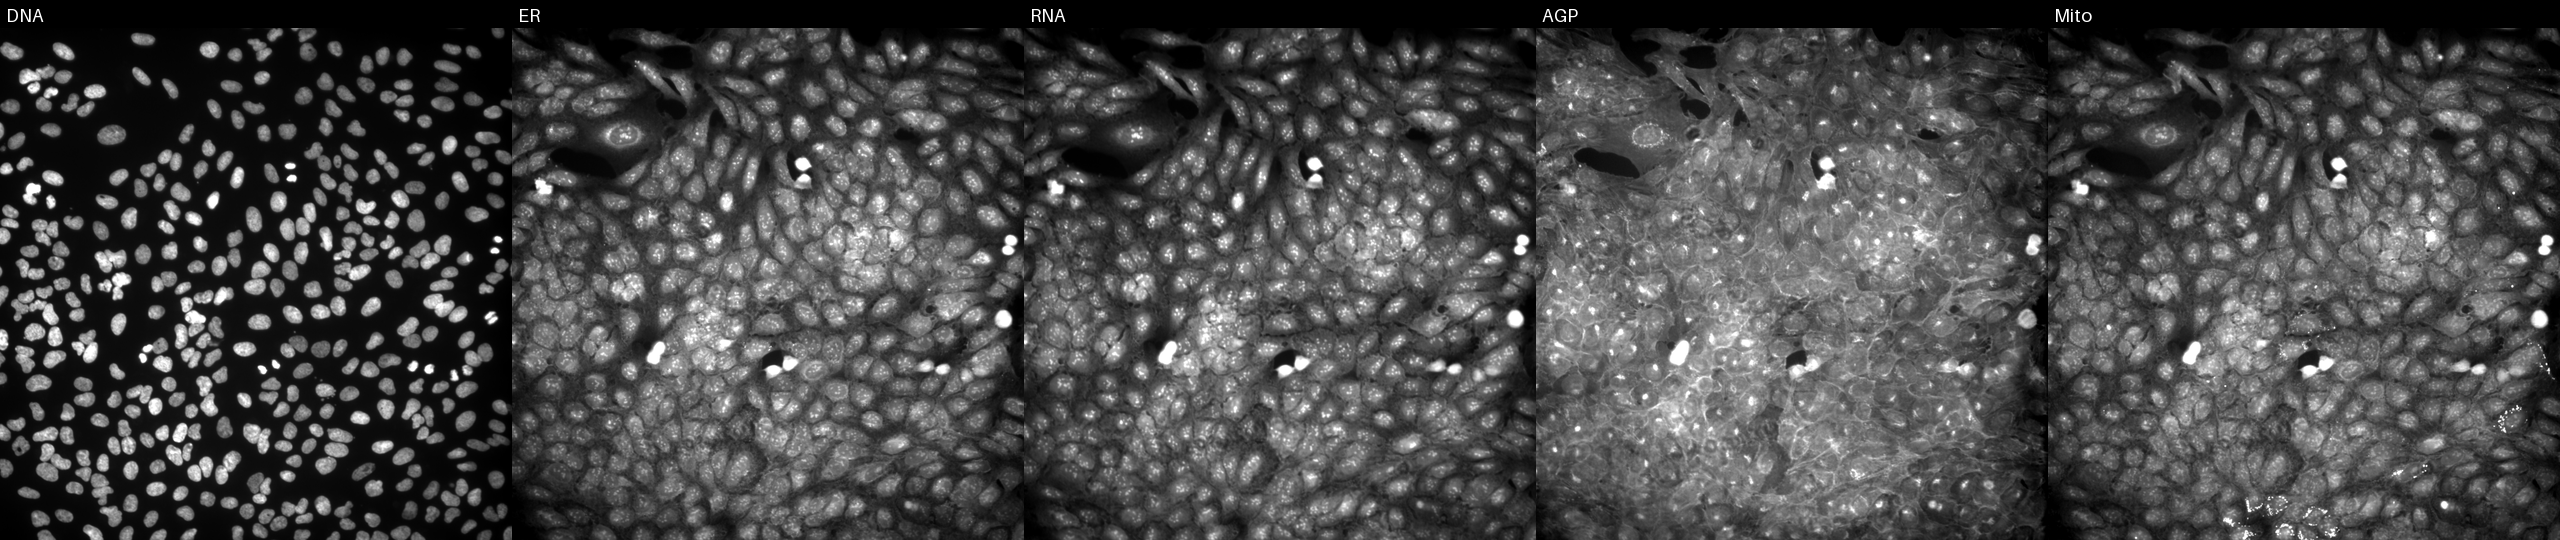
U2OS cells, Cell Painting assay, exposed to DMSO alone as a negative control. Panels show, left to right, Hoechst 33342, concanavalin A, SYTO 14, phalloidin and WGA, MitoTracker. Each panel is percentile-stretched 16-bit fluorescence.